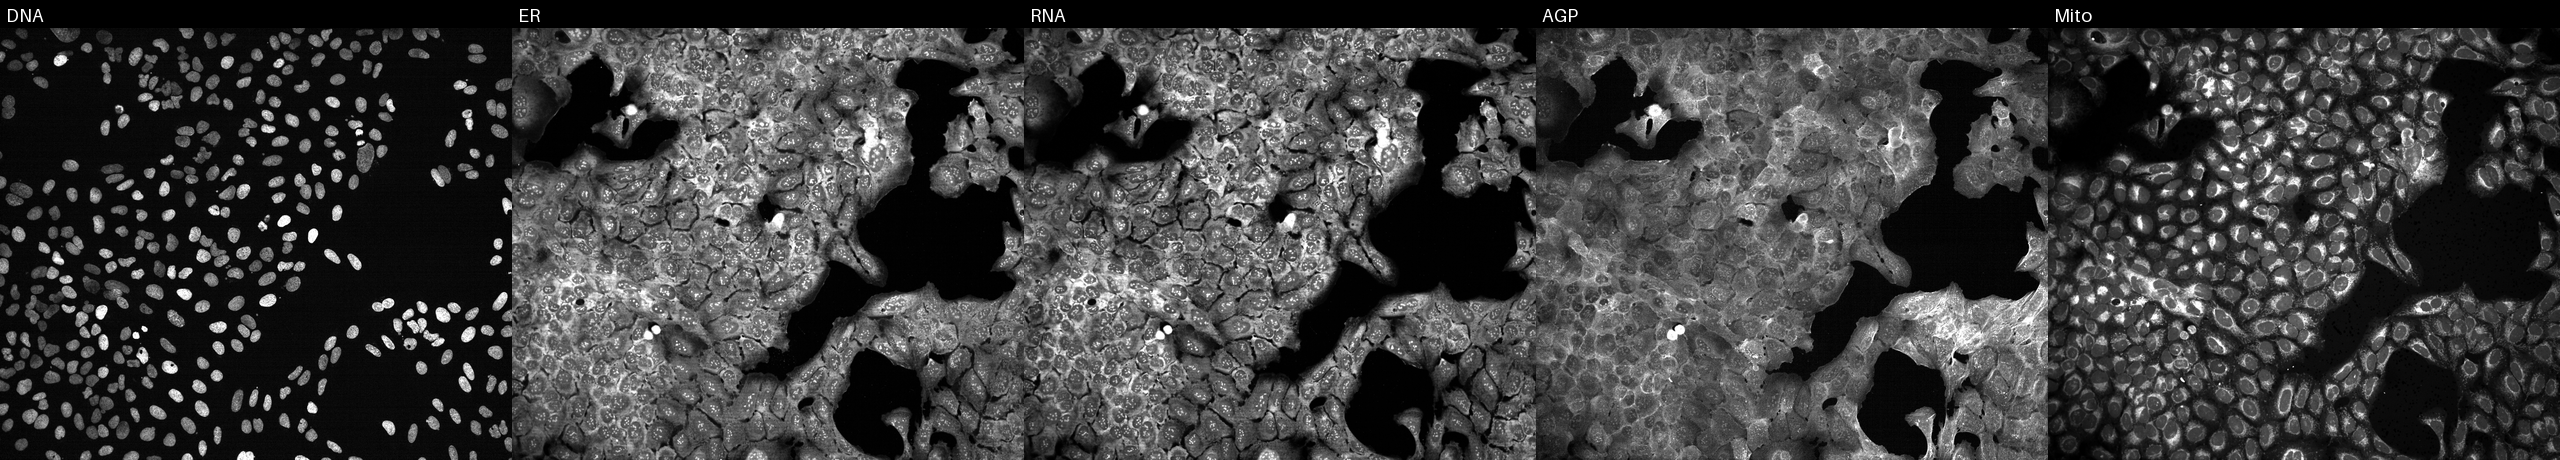
Five-channel Cell Painting image of U2OS cells following CRISPR knockout of RHEB (JUMP id JCP2022_805949). Panels show, left to right, DNA, ER, RNA, AGP, and Mito.